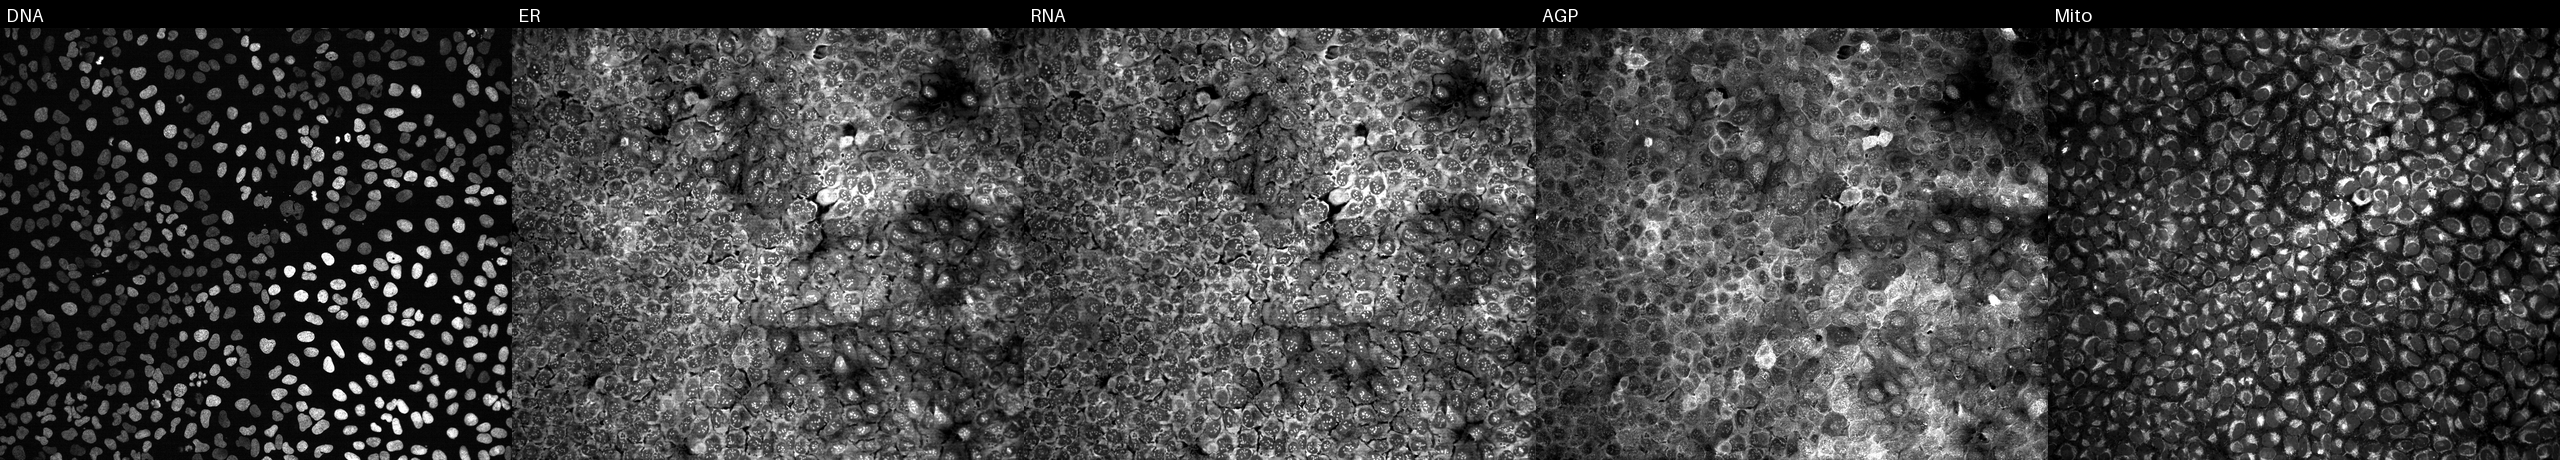
U2OS cells, Cell Painting assay, exposed to DMSO alone as a negative control. The five panels, left to right, show DNA, ER, RNA, AGP, and Mito. Each panel is percentile-stretched 16-bit fluorescence.